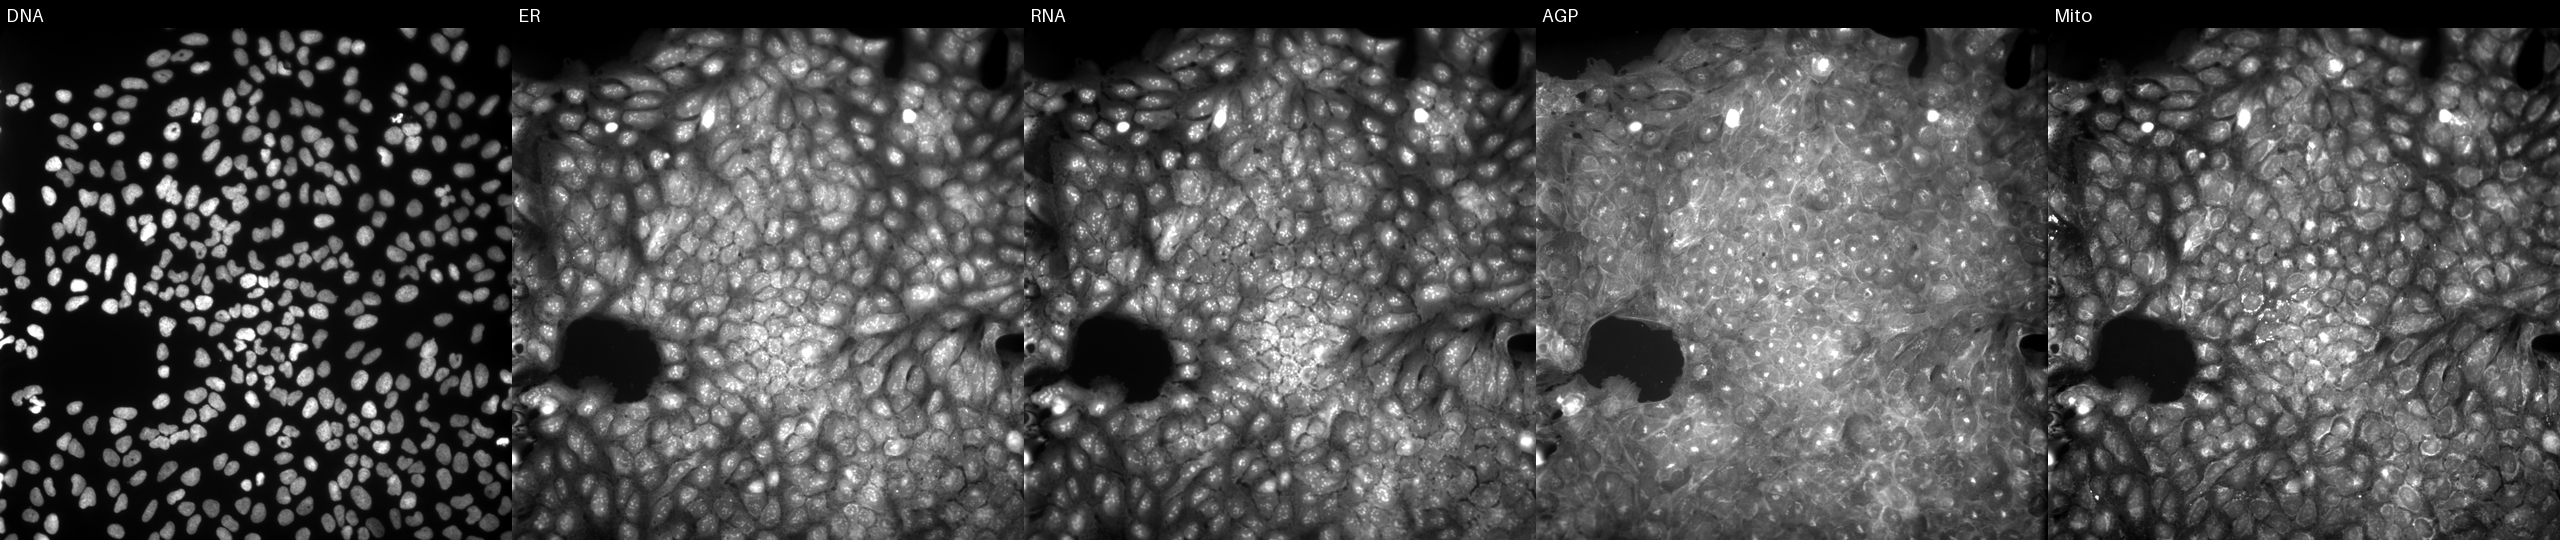
From left to right: DNA, ER, RNA, AGP, and Mito. U2OS osteosarcoma cells exposed to a small-molecule compound (JUMP id JCP2022_029801). Cell Painting assay, JUMP-CP dataset.